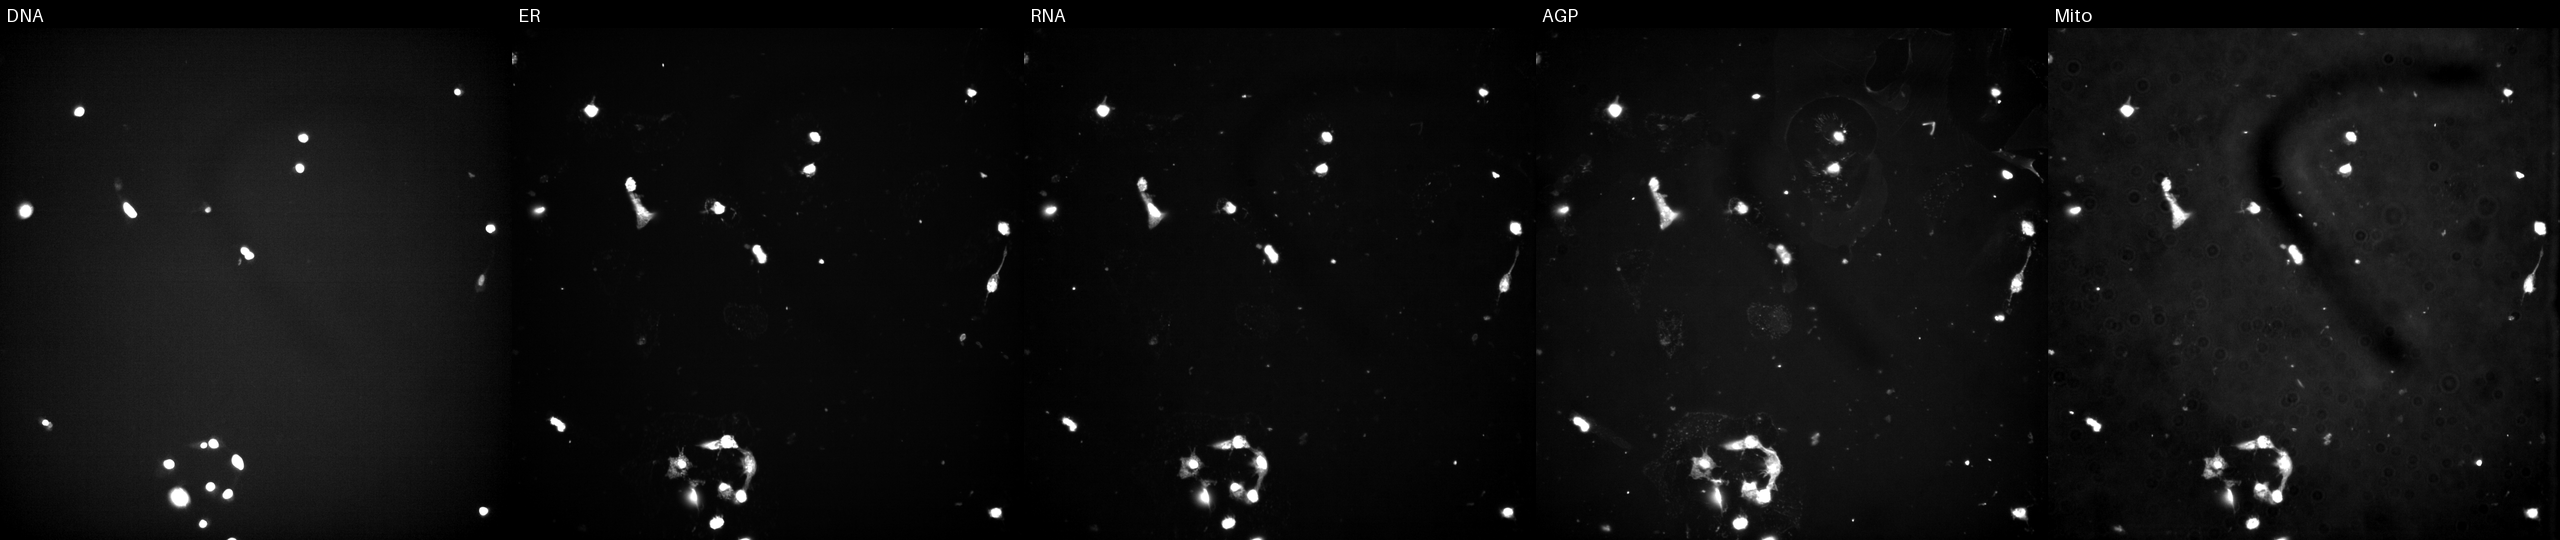
This image strip shows the five Cell Painting channels for a single field of U2OS cells perturbed with a small-molecule compound. From left to right: DNA (nuclei); ER (endoplasmic reticulum); RNA (nucleoli and cytoplasmic RNA); AGP (actin cytoskeleton, Golgi, and plasma membrane); Mito (mitochondria).